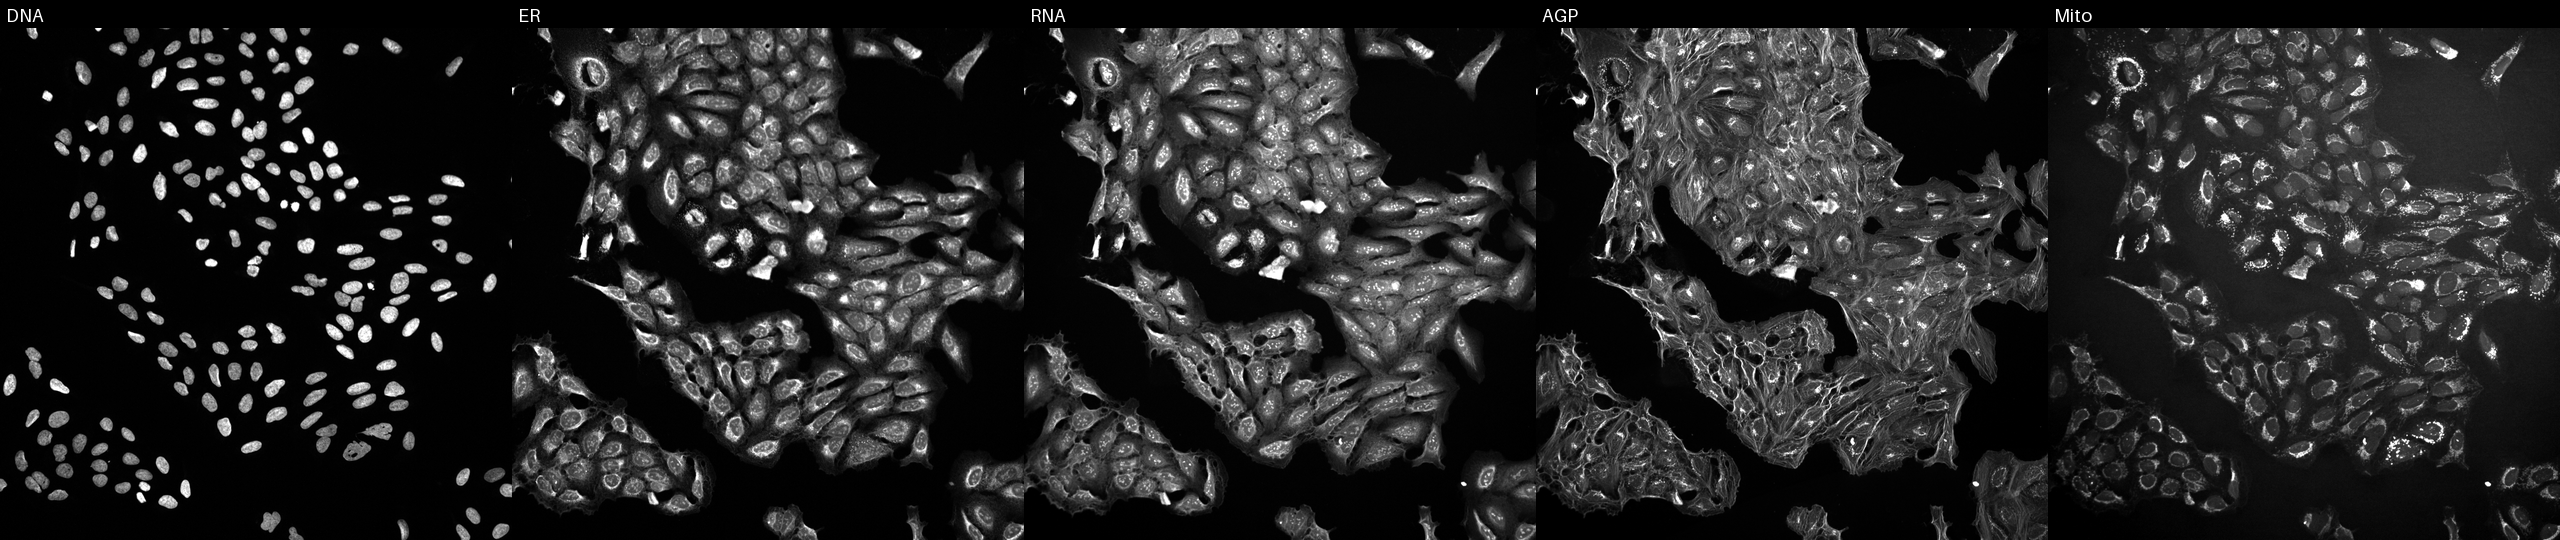
Panels show, left to right, DNA, ER, RNA, AGP, and Mito. U2OS osteosarcoma cells treated with a small-molecule compound (InChIKey KPIFKOHTJUFMFP-UHFFFAOYSA-N). Cell Painting assay, JUMP-CP dataset. Source 10, plate Dest210531-152324, well C06.